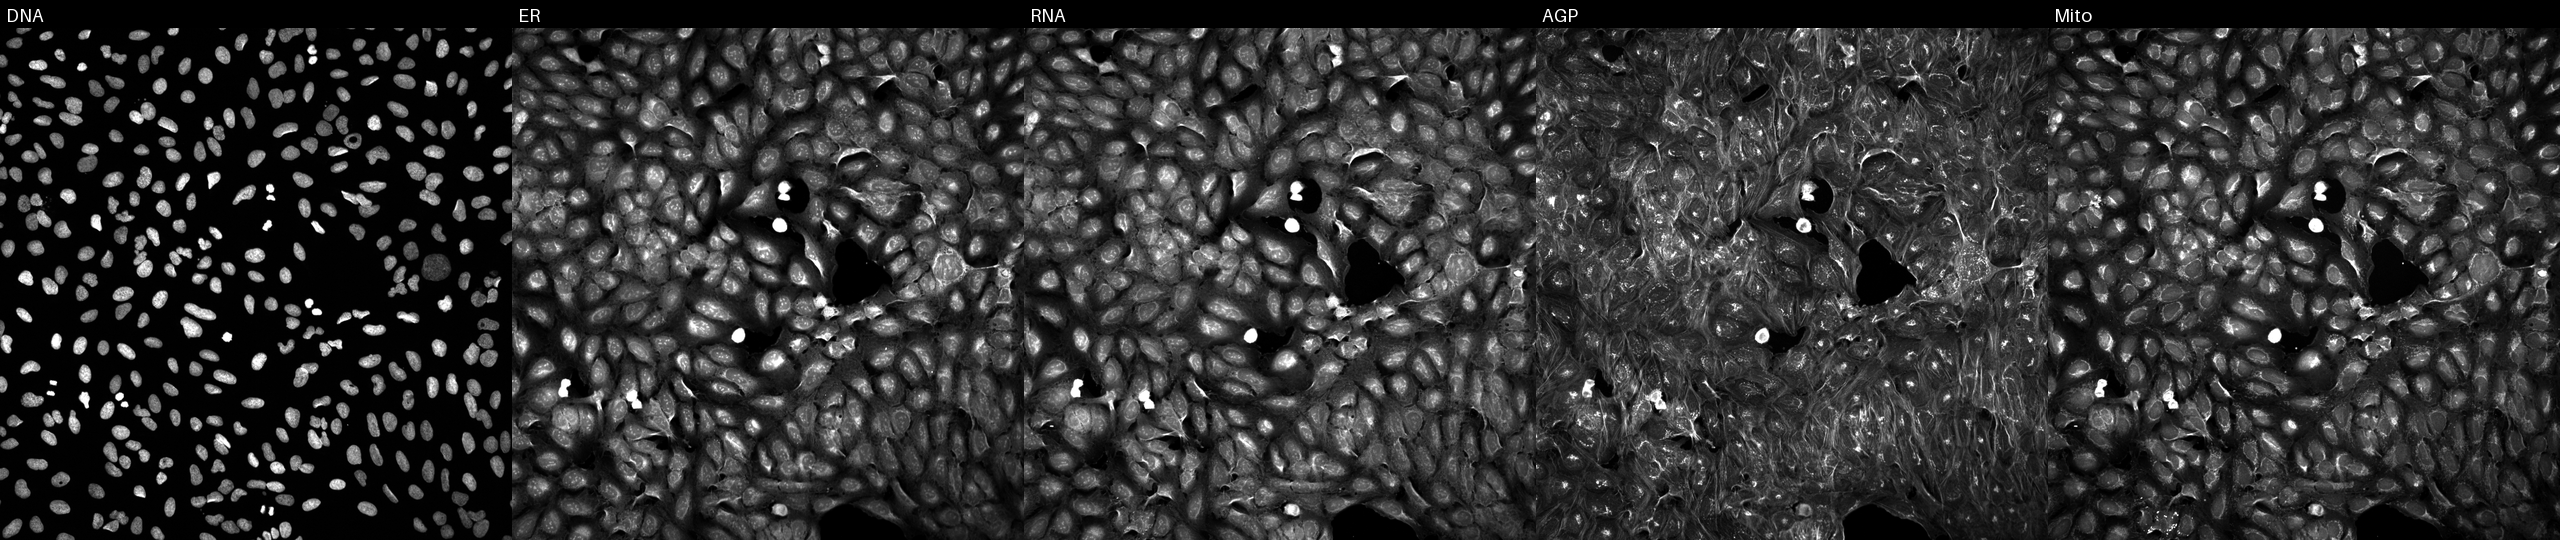
U2OS cells, Cell Painting assay, exposed to a small-molecule compound (JUMP id JCP2022_085630). Panels show, left to right, Hoechst 33342, concanavalin A, SYTO 14, phalloidin and WGA, MitoTracker. Each panel is percentile-stretched 16-bit fluorescence. Source 5, plate APTJUM105, well O16.